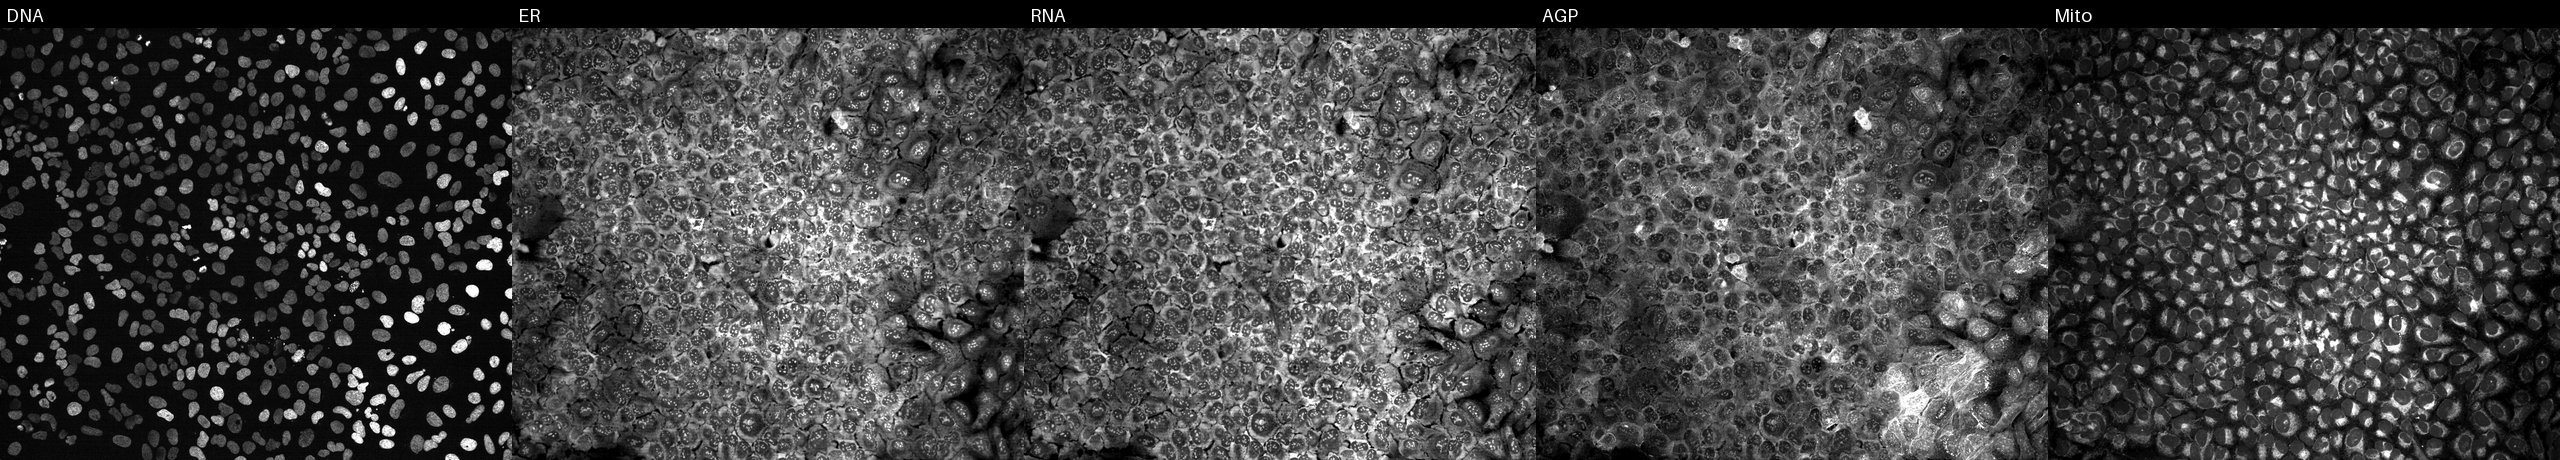
U2OS cells, Cell Painting assay, following CRISPR knockout of UXS1 (JUMP id JCP2022_807624). From left to right: Hoechst 33342, concanavalin A, SYTO 14, phalloidin and WGA, MitoTracker. Each panel is percentile-stretched 16-bit fluorescence. Source 13, plate CP-CC9-R4-03, well D12.